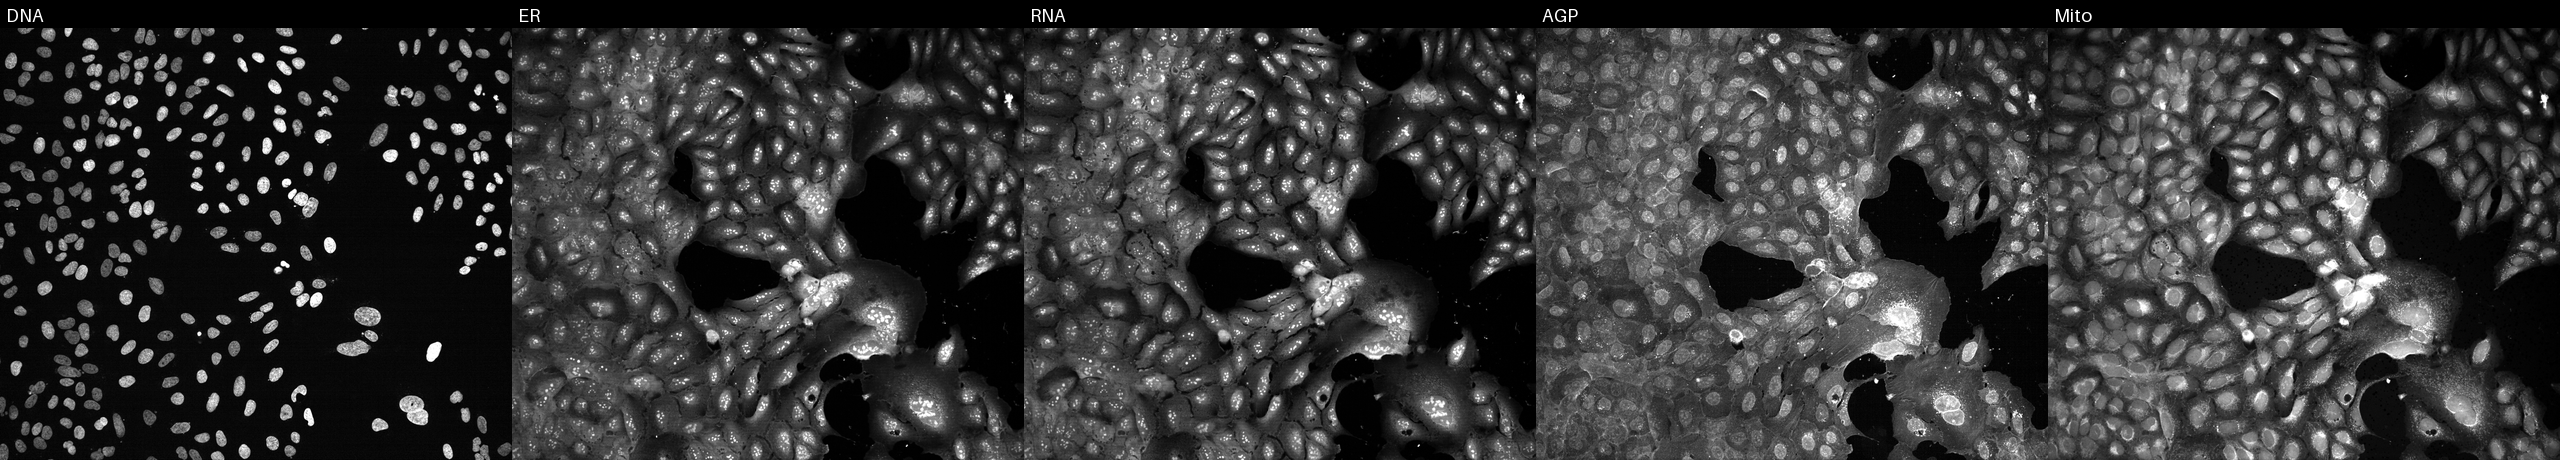
Five-channel Cell Painting image of U2OS cells with ST3GAL4 knocked out by CRISPR (JUMP id JCP2022_806800). Channels (left→right): DNA (nuclei); ER (endoplasmic reticulum); RNA (nucleoli and cytoplasmic RNA); AGP (actin cytoskeleton, Golgi, and plasma membrane); Mito (mitochondria).